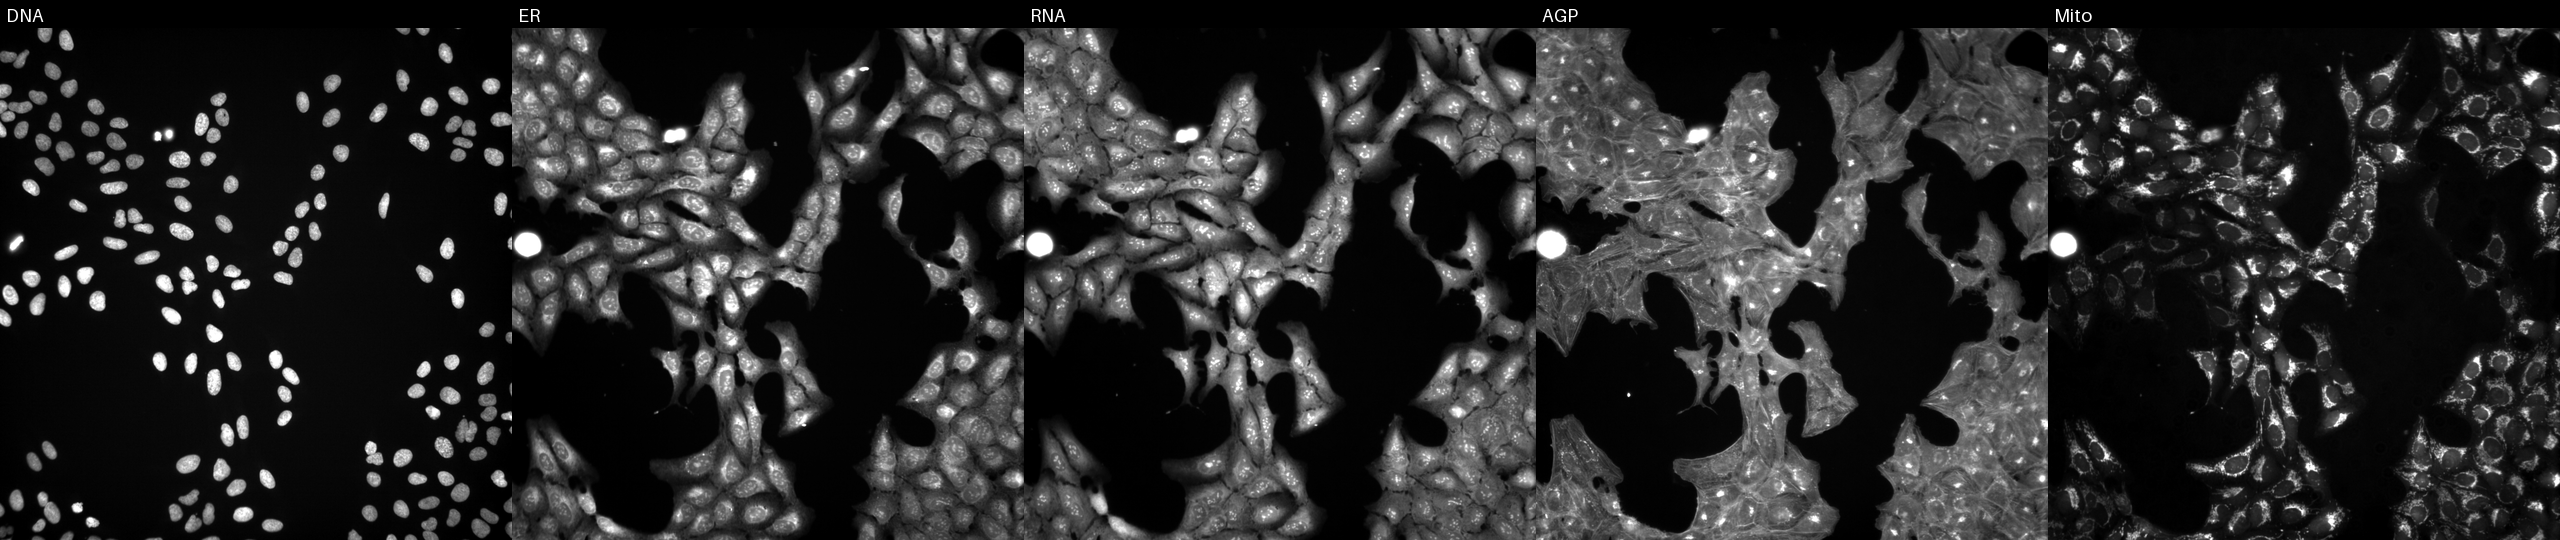
This image strip shows the five Cell Painting channels for a single field of U2OS cells treated with a small-molecule compound (InChIKey HFNKQEVNSGCOJV-UHFFFAOYSA-N) [SMILES: N#CCC(C1CCCC1)n1cc(-c2ncnc3[nH]ccc23)cn1] (JUMP id JCP2022_029868). From left to right: DNA, ER, RNA, AGP, and Mito.